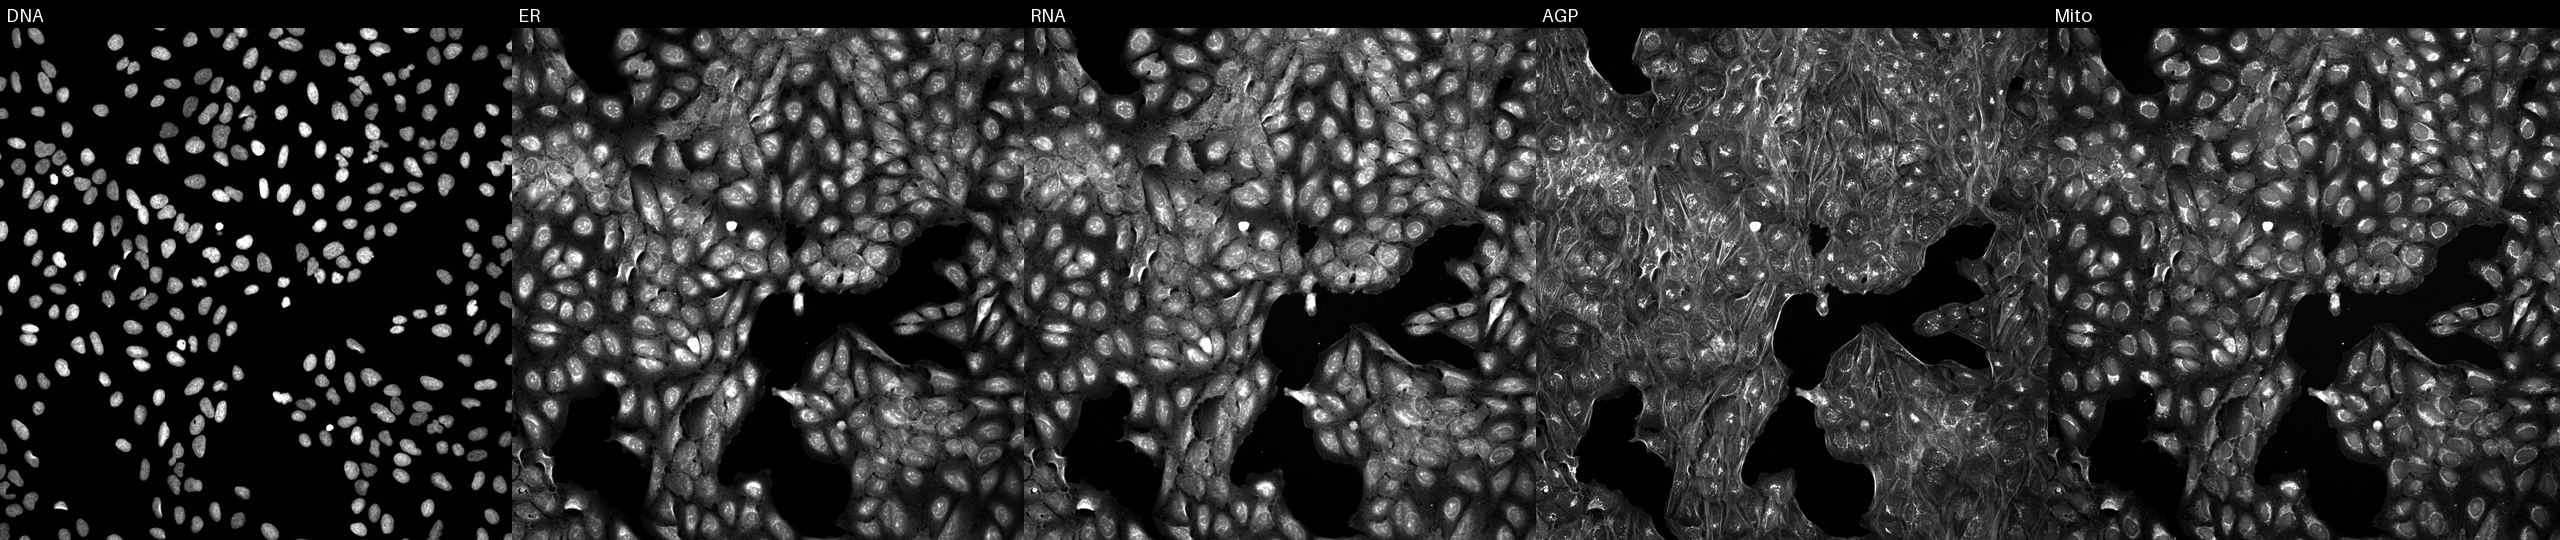
Panels show, left to right, DNA (nuclei); ER (endoplasmic reticulum); RNA (nucleoli and cytoplasmic RNA); AGP (actin cytoskeleton, Golgi, and plasma membrane); Mito (mitochondria). U2OS osteosarcoma cells treated with a small-molecule compound (InChIKey OBSFWZJAAMASII-UHFFFAOYSA-N) (JUMP id JCP2022_062787). Cell Painting assay, JUMP-CP dataset.